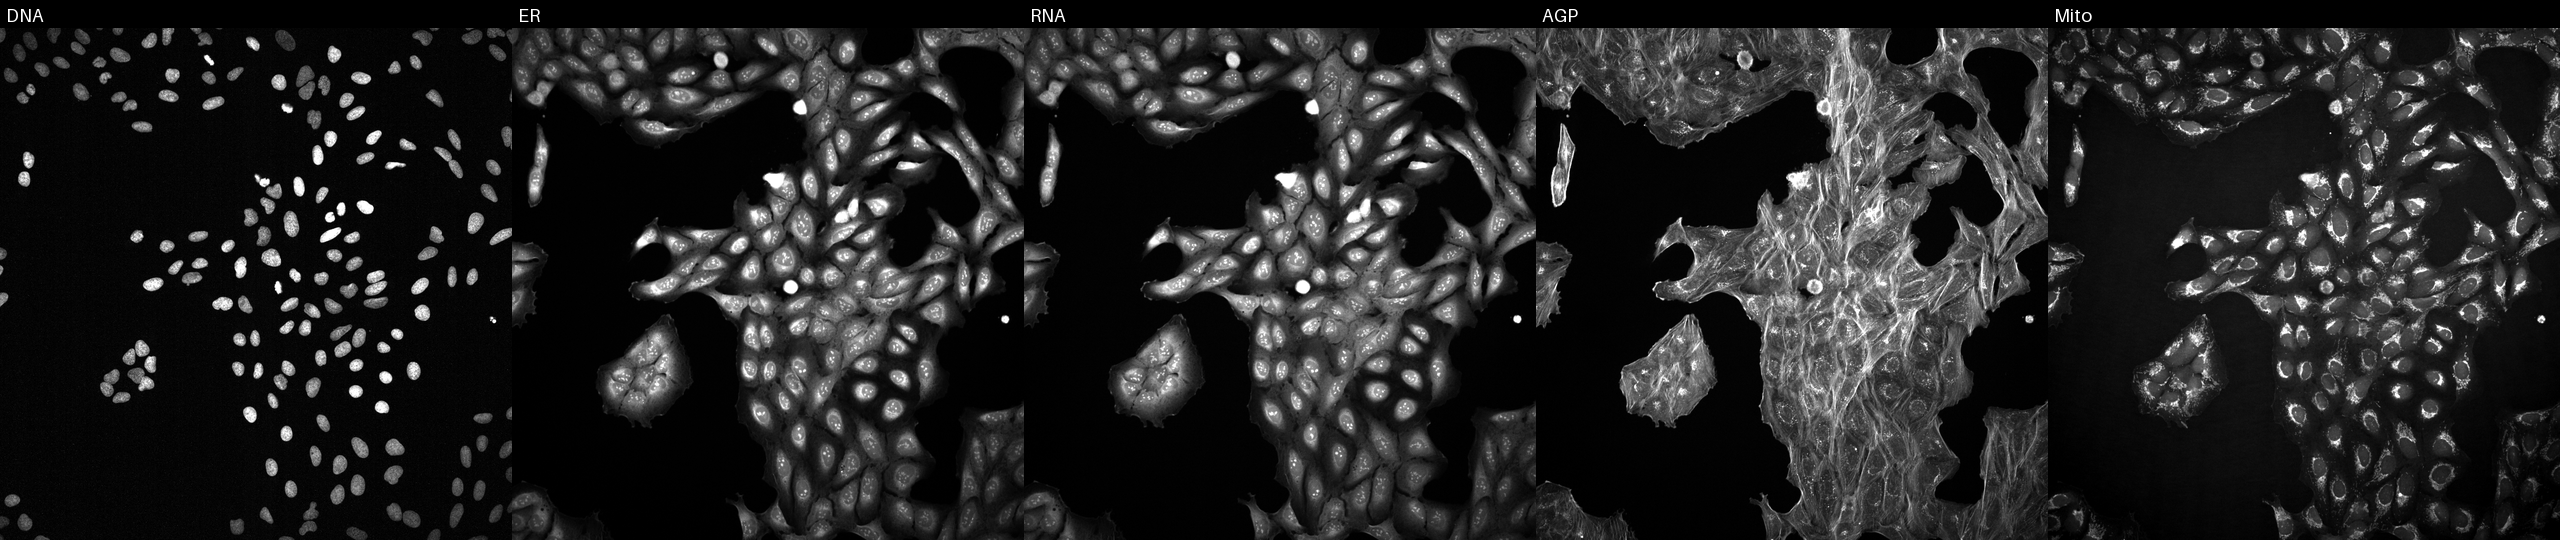
Panels show, left to right, DNA (nuclei); ER (endoplasmic reticulum); RNA (nucleoli and cytoplasmic RNA); AGP (actin cytoskeleton, Golgi, and plasma membrane); Mito (mitochondria). U2OS osteosarcoma cells treated with a small-molecule compound (InChIKey MVCQKIKWYUURMU-UHFFFAOYSA-N). Cell Painting assay, JUMP-CP dataset.